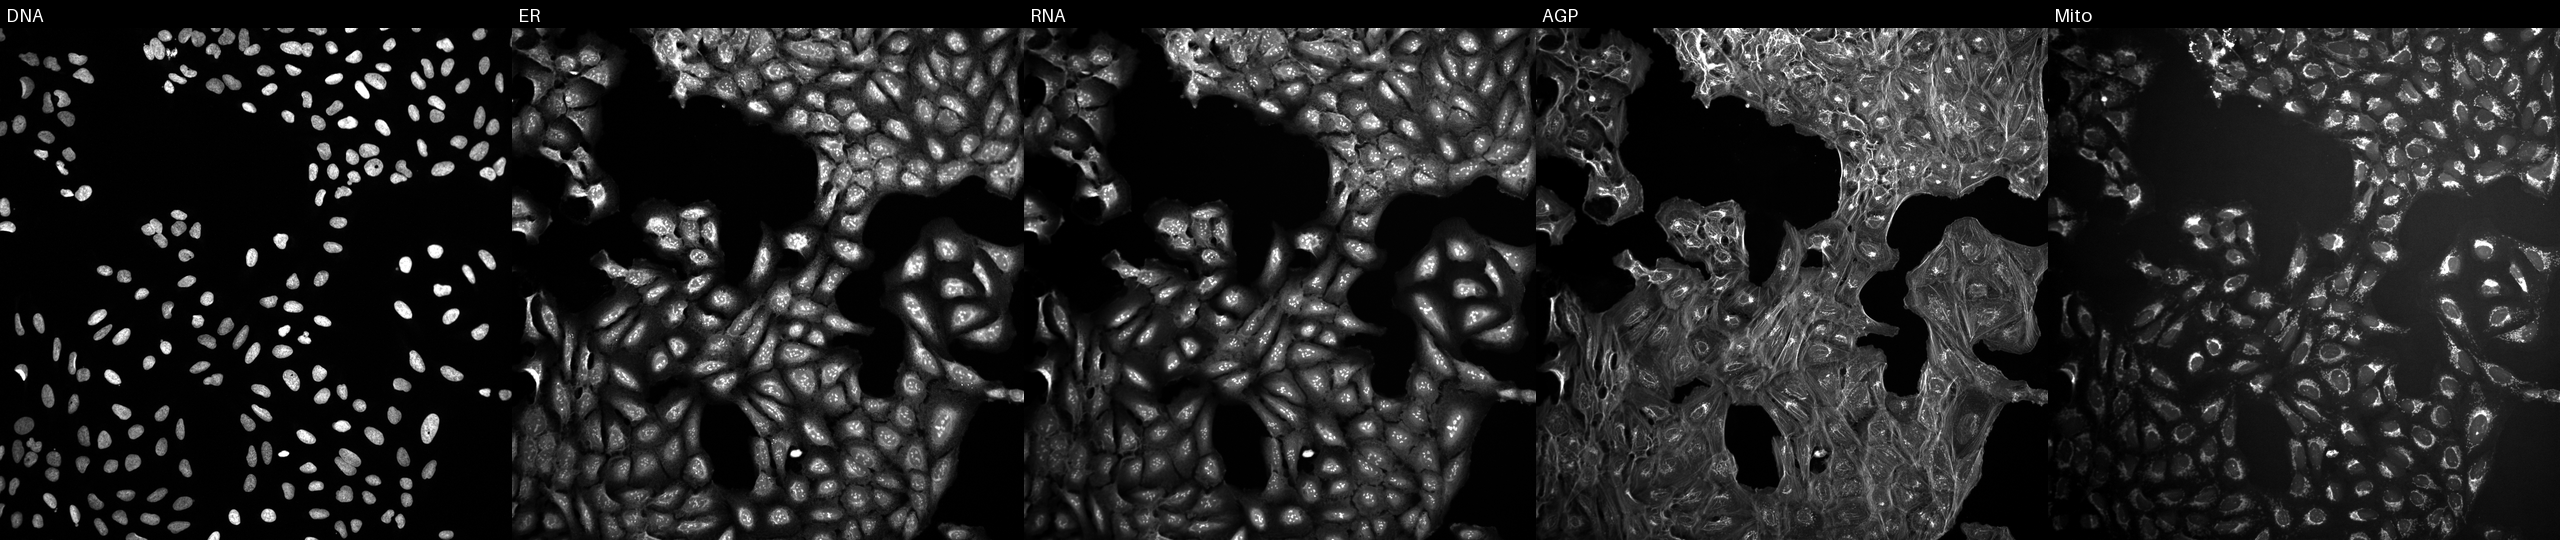
This image strip shows the five Cell Painting channels for a single field of U2OS cells perturbed with a small-molecule compound (InChIKey MFDFERRIHVXMIY-UHFFFAOYSA-N) (JUMP id JCP2022_053734). Panels show, left to right, Hoechst 33342, concanavalin A, SYTO 14, phalloidin and WGA, MitoTracker.